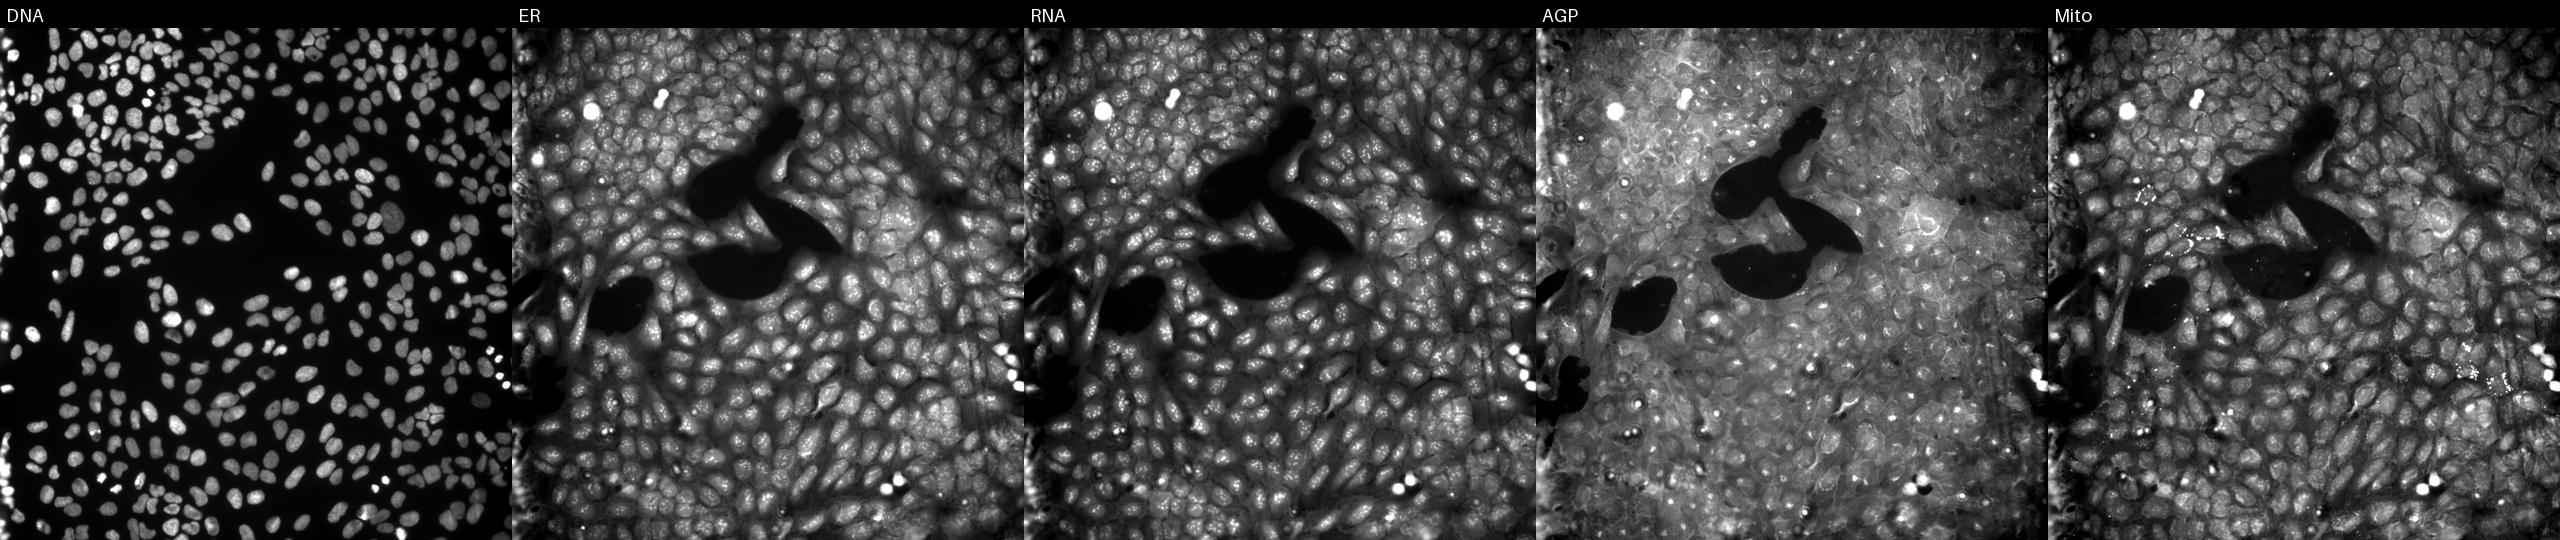
Five-channel Cell Painting image of U2OS cells perturbed with a small-molecule compound (InChIKey FQGDAIFIVMXXFL-UHFFFAOYSA-N) [SMILES: CCOC(=O)N1CCN(C(=O)COc2cc(C)c(Cl)c(C)c2)CC1]. Channels (left→right): Hoechst 33342, concanavalin A, SYTO 14, phalloidin and WGA, MitoTracker. Source 9, plate GR00003382, well G20.